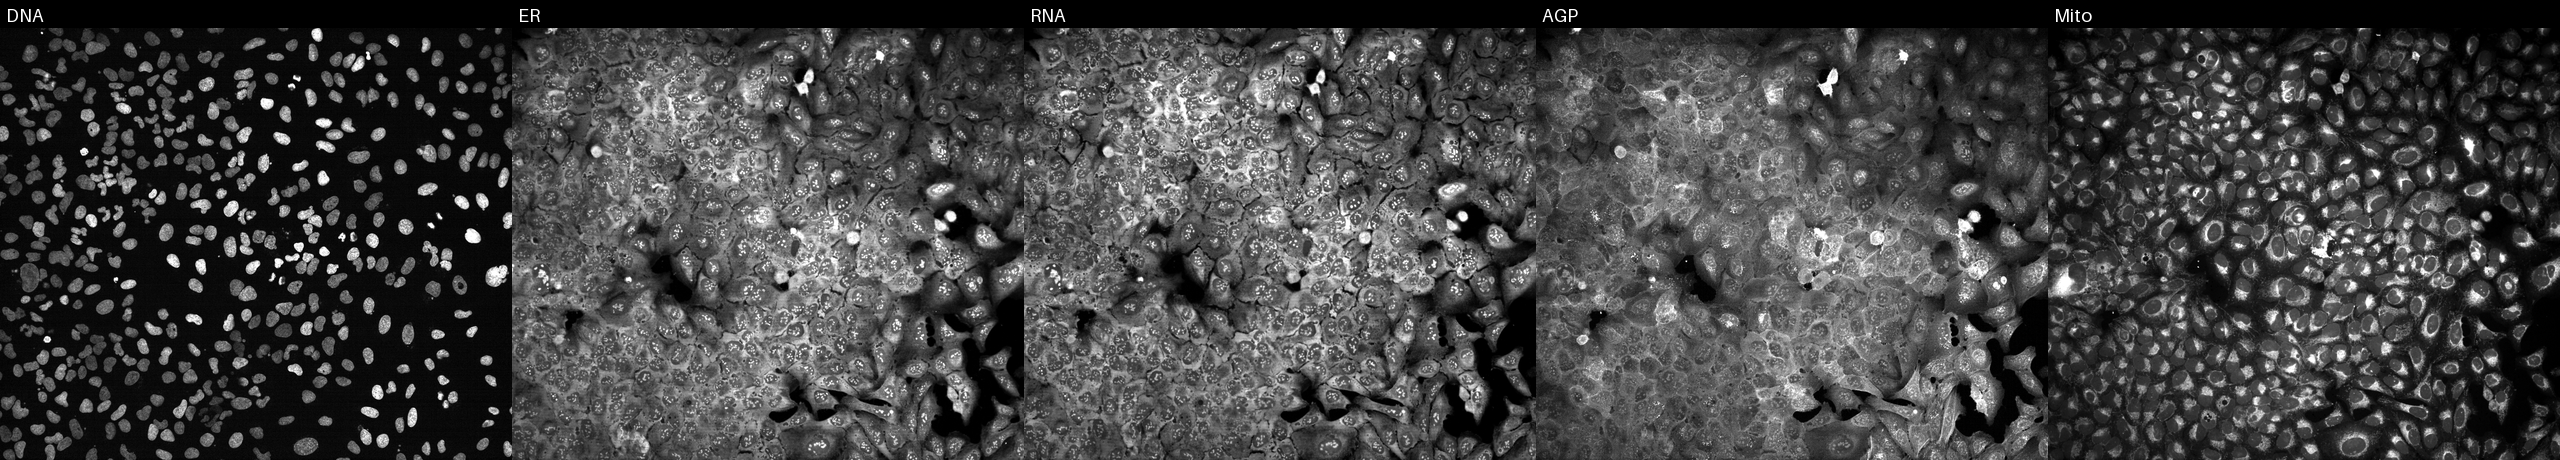
Five-channel Cell Painting image of U2OS cells with SLC22A6 knocked out by CRISPR (JUMP id JCP2022_806427). Channels (left→right): DNA (nuclei); ER (endoplasmic reticulum); RNA (nucleoli and cytoplasmic RNA); AGP (actin cytoskeleton, Golgi, and plasma membrane); Mito (mitochondria). Source 13, plate CP-CC9-R4-04, well M06.